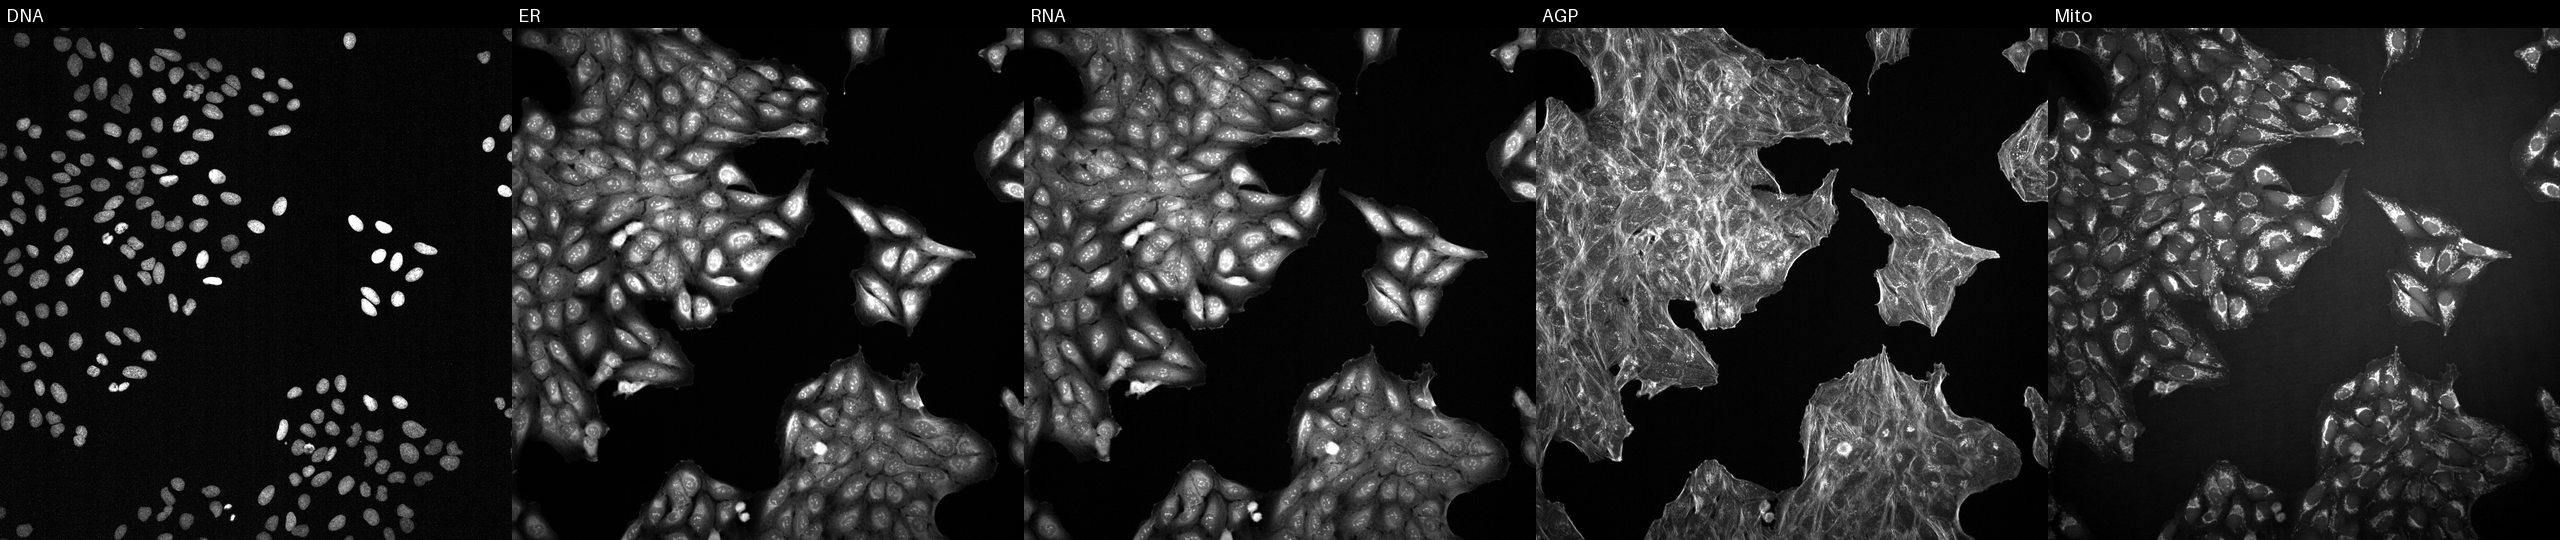
U2OS cells, Cell Painting assay, exposed to a small-molecule compound [SMILES: O=C1NC(=O)C2(CCOc3ccc(F)cc32)N1]. Channels (left→right): DNA (nuclei); ER (endoplasmic reticulum); RNA (nucleoli and cytoplasmic RNA); AGP (actin cytoskeleton, Golgi, and plasma membrane); Mito (mitochondria). Each panel is percentile-stretched 16-bit fluorescence.